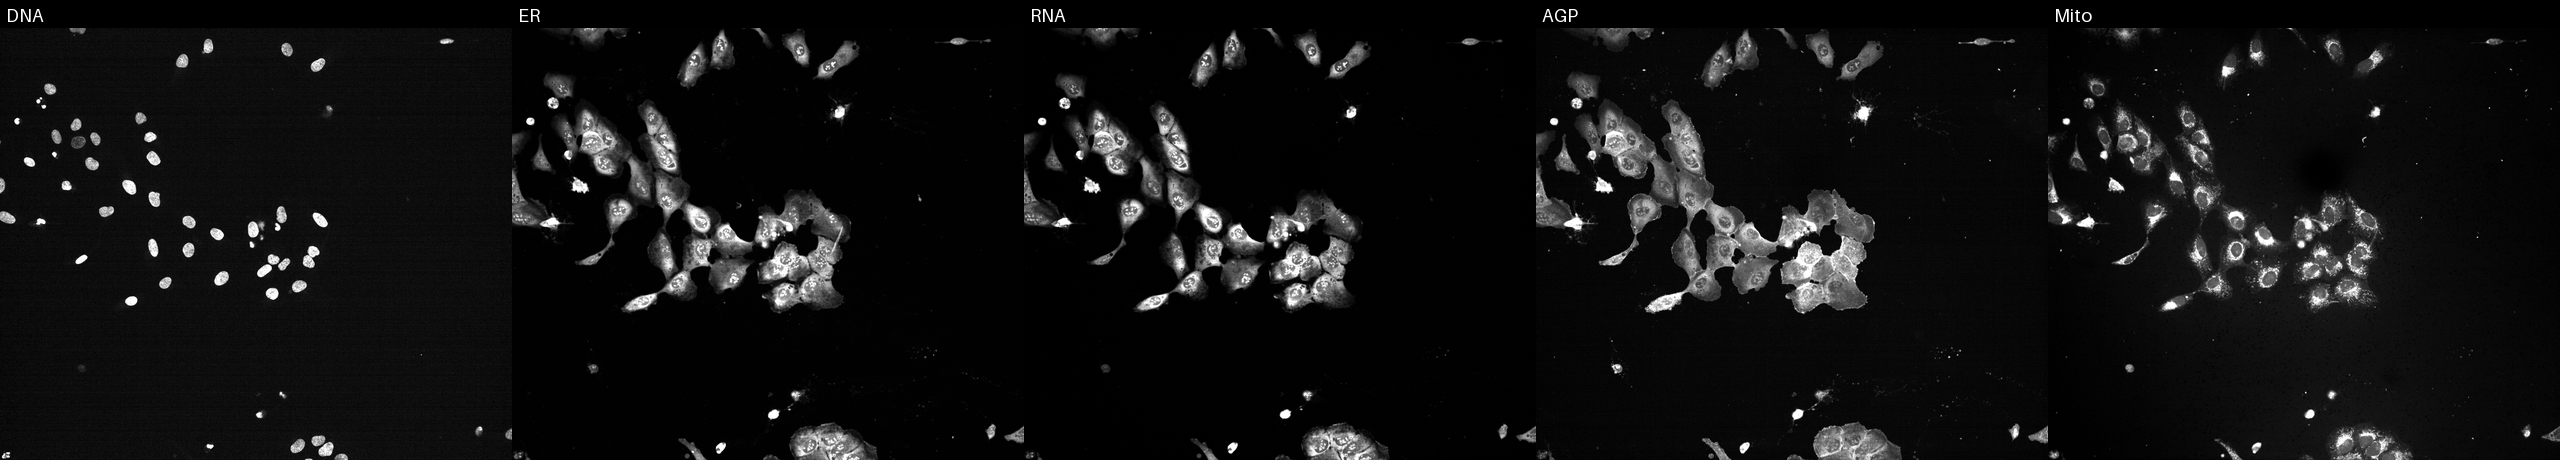
This image strip shows the five Cell Painting channels for a single field of U2OS cells CRISPR-edited to disrupt POLR2A (JUMP id JCP2022_805342). From left to right: Hoechst 33342, concanavalin A, SYTO 14, phalloidin and WGA, MitoTracker.